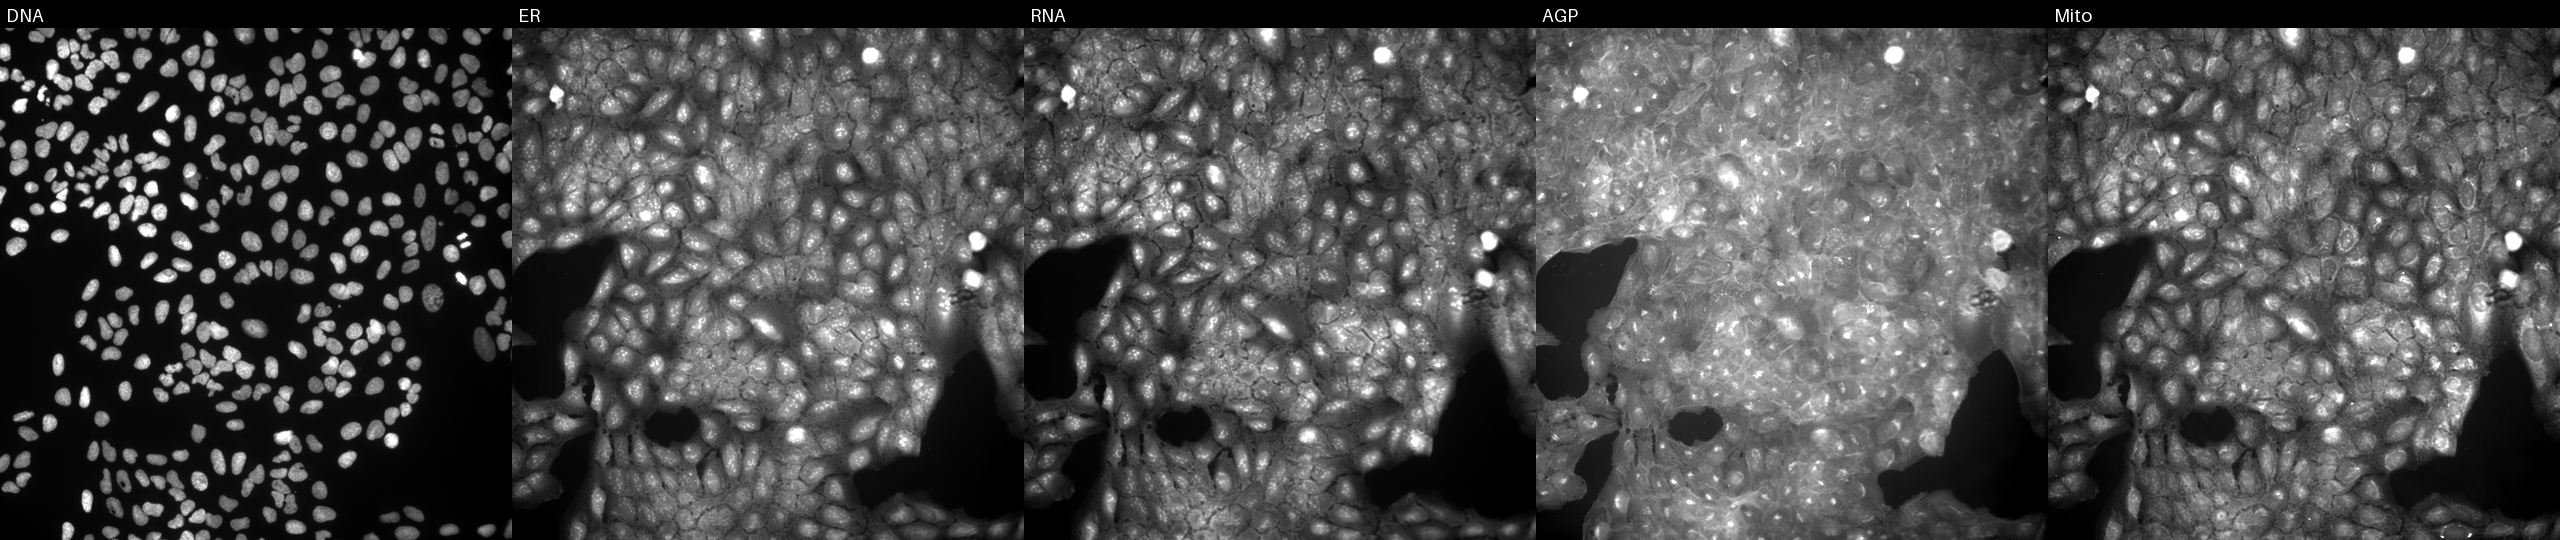
This image strip shows the five Cell Painting channels for a single field of U2OS cells treated with a small-molecule compound. From left to right: Hoechst 33342, concanavalin A, SYTO 14, phalloidin and WGA, MitoTracker.